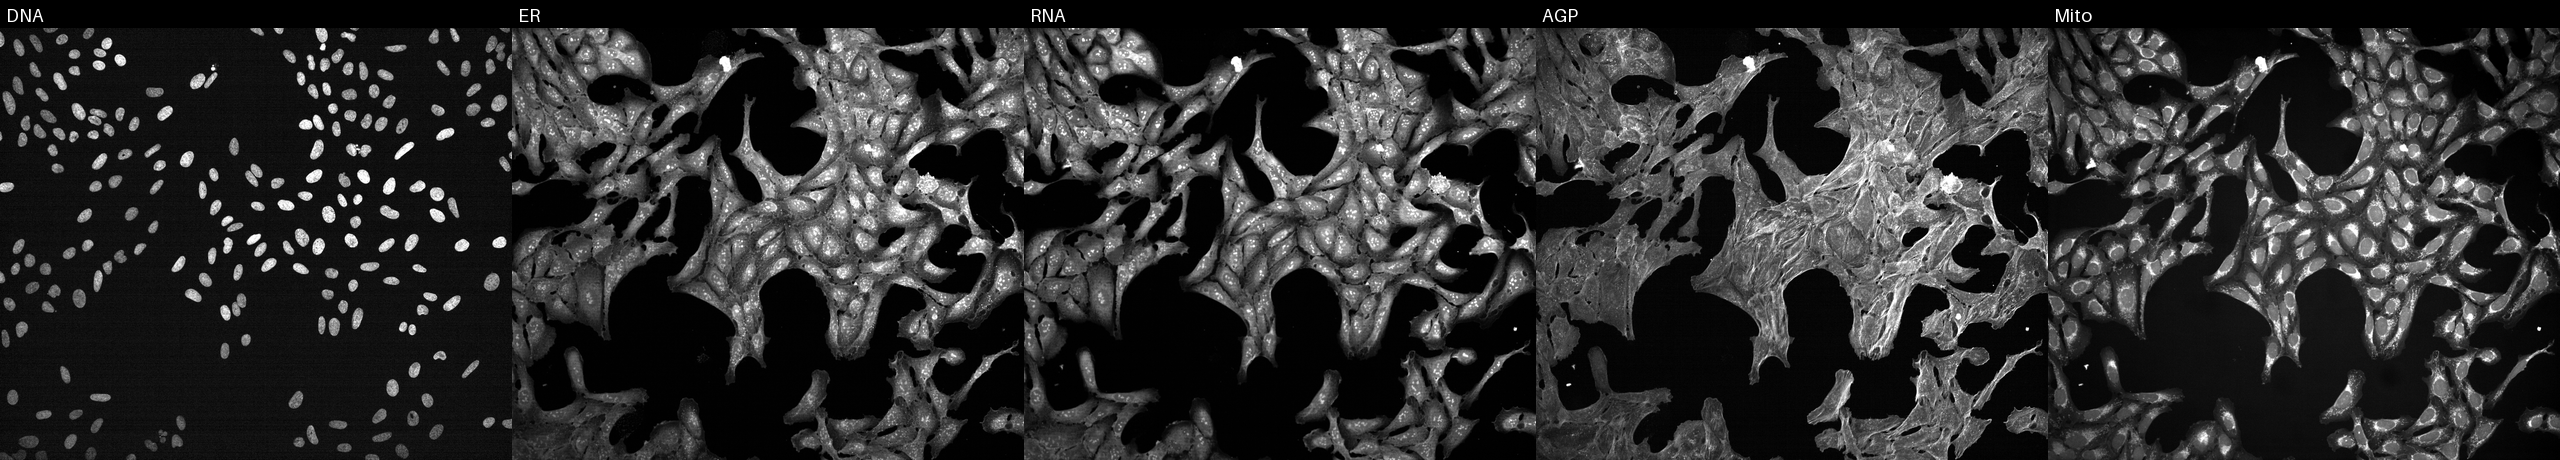
U2OS cells, Cell Painting assay, exposed to a small-molecule compound (InChIKey ZIUDADZJCKGWKR-UHFFFAOYSA-N) (JUMP id JCP2022_113600). The five panels, left to right, show DNA, ER, RNA, AGP, and Mito. Each panel is percentile-stretched 16-bit fluorescence.